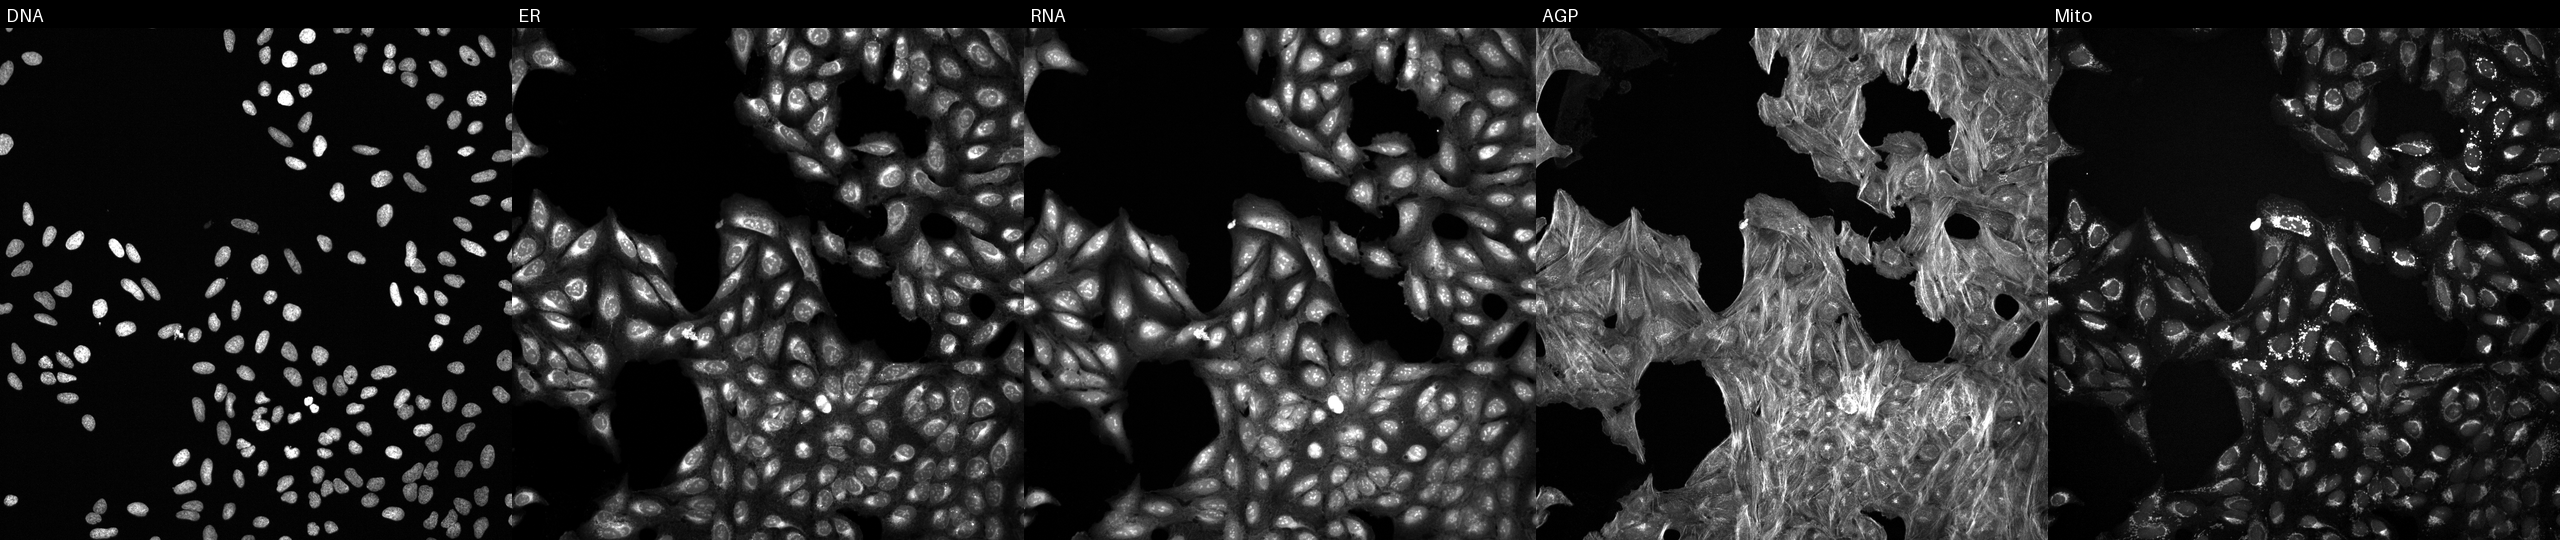
Five-channel Cell Painting image of U2OS cells exposed to a small-molecule compound (InChIKey NCEXYHBECQHGNR-UHFFFAOYSA-N) [SMILES: O=C(O)c1cc(N=Nc2ccc(S(=O)(=O)N=c3cccc[nH]3)cc2)ccc1O]. Panels show, left to right, DNA (nuclei); ER (endoplasmic reticulum); RNA (nucleoli and cytoplasmic RNA); AGP (actin cytoskeleton, Golgi, and plasma membrane); Mito (mitochondria). Source 6, plate 110000293081, well C04.